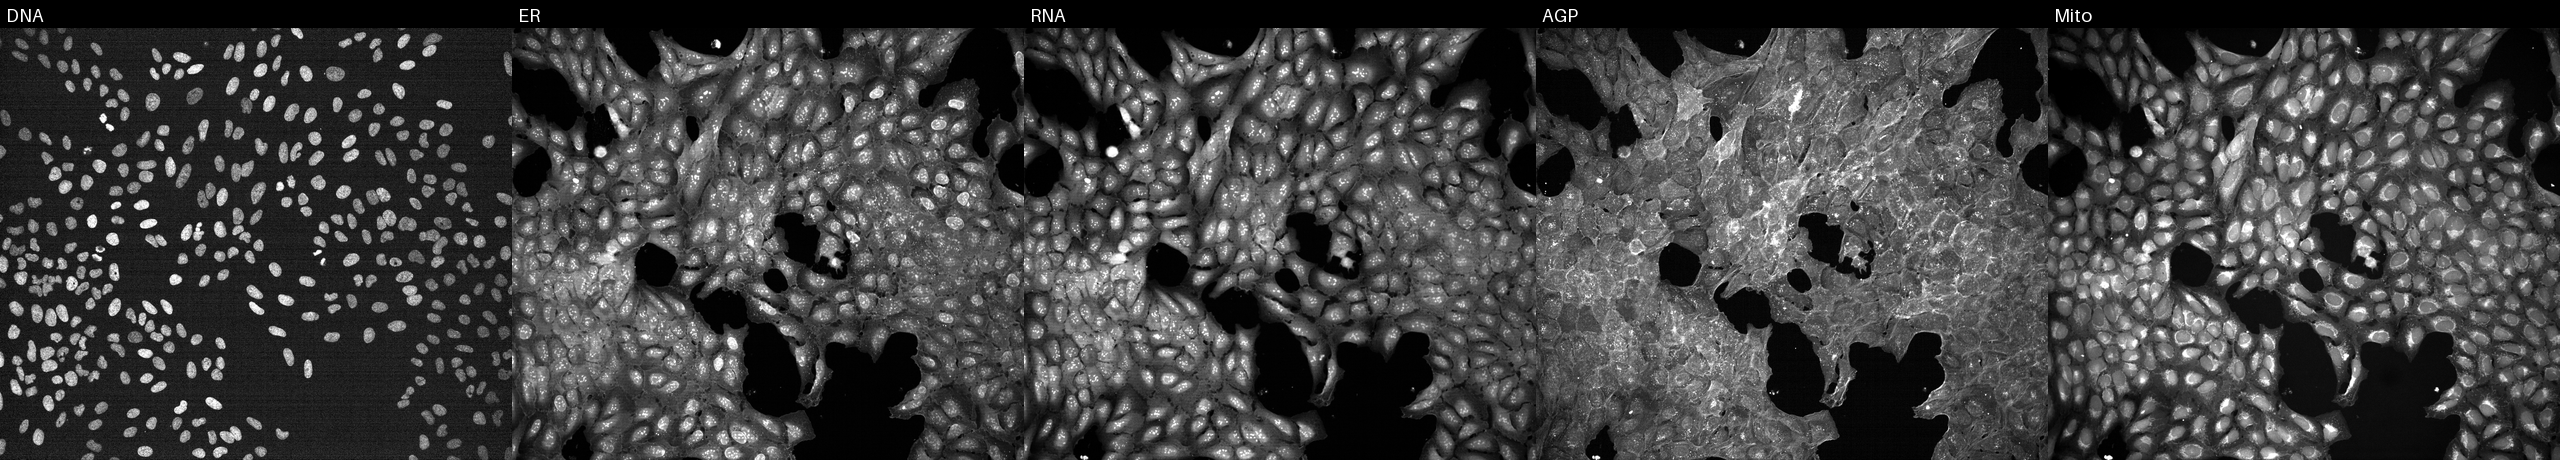
This image strip shows the five Cell Painting channels for a single field of U2OS cells exposed to DMSO alone as a negative control. Channels (left→right): DNA, ER, RNA, AGP, and Mito.